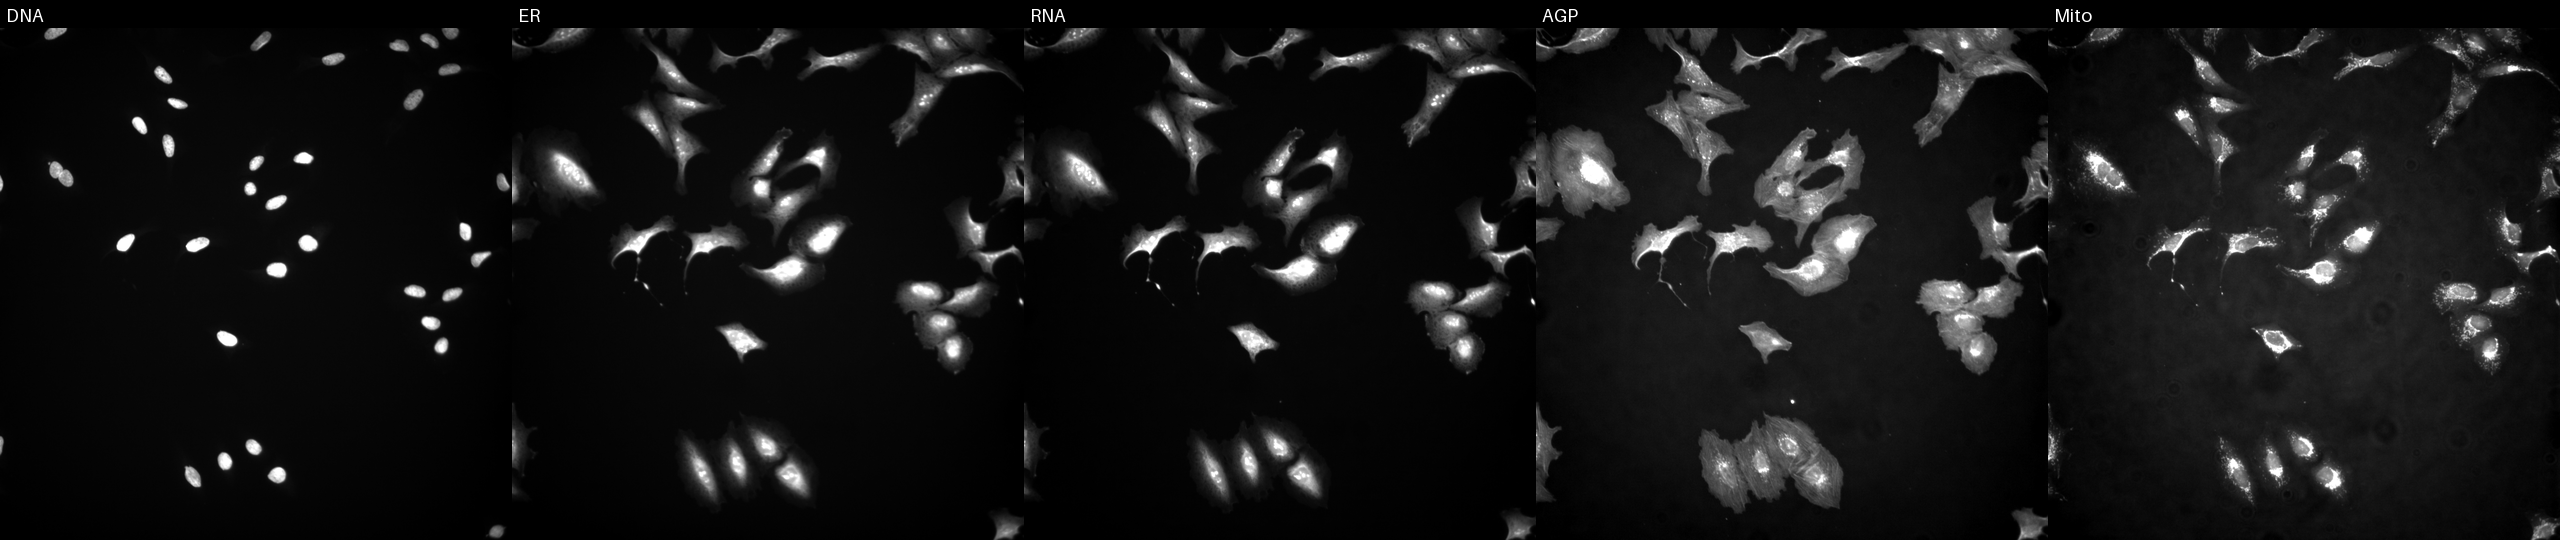
The five panels, left to right, show DNA, ER, RNA, AGP, and Mito. U2OS osteosarcoma cells transduced with an ORF construct for ECD. Cell Painting assay, JUMP-CP dataset.